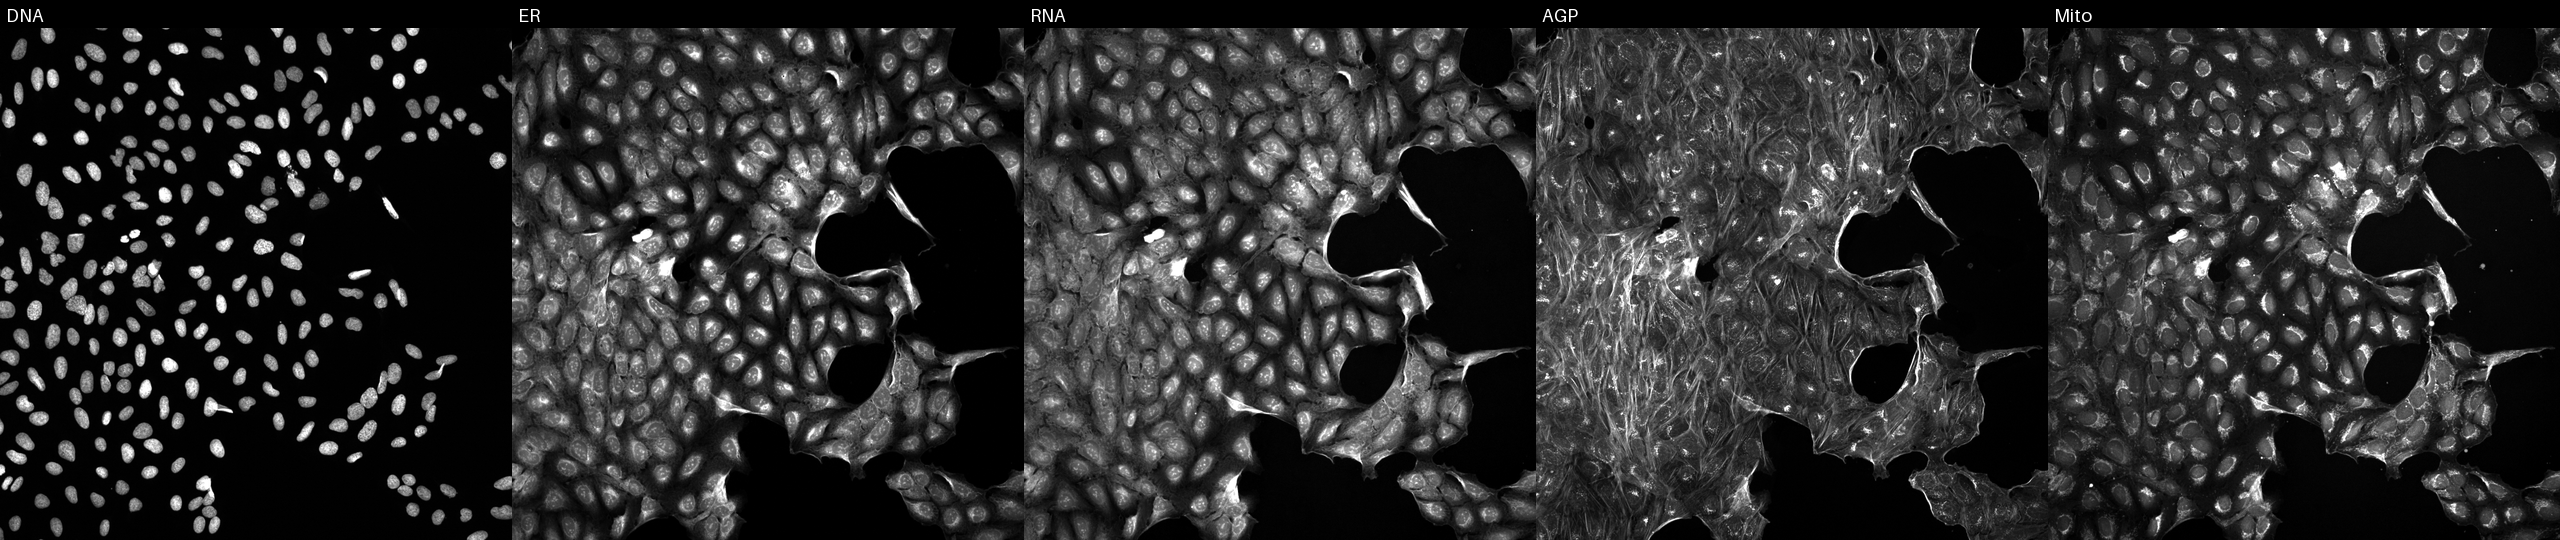
U2OS cells, Cell Painting assay, perturbed with a small-molecule compound. The five panels, left to right, show DNA (nuclei); ER (endoplasmic reticulum); RNA (nucleoli and cytoplasmic RNA); AGP (actin cytoskeleton, Golgi, and plasma membrane); Mito (mitochondria). Each panel is percentile-stretched 16-bit fluorescence. Source 5, plate ACPJUM051, well G17.